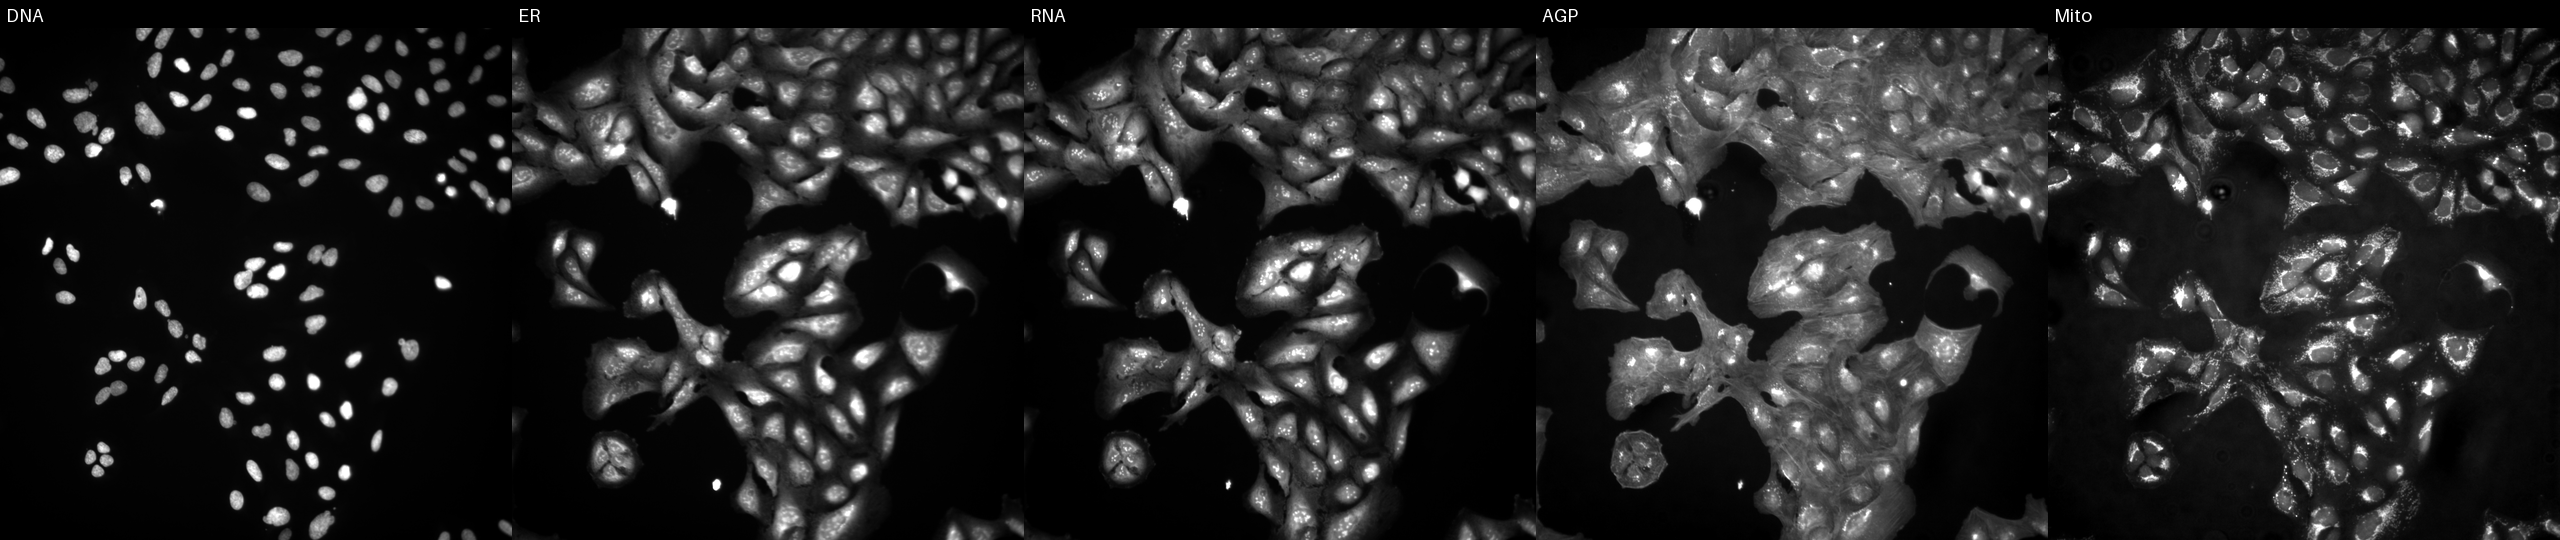
Five-channel Cell Painting image of U2OS cells in an empty control well (no perturbation). The five panels, left to right, show DNA, ER, RNA, AGP, and Mito. Source 4, plate BR00123946, well I21.